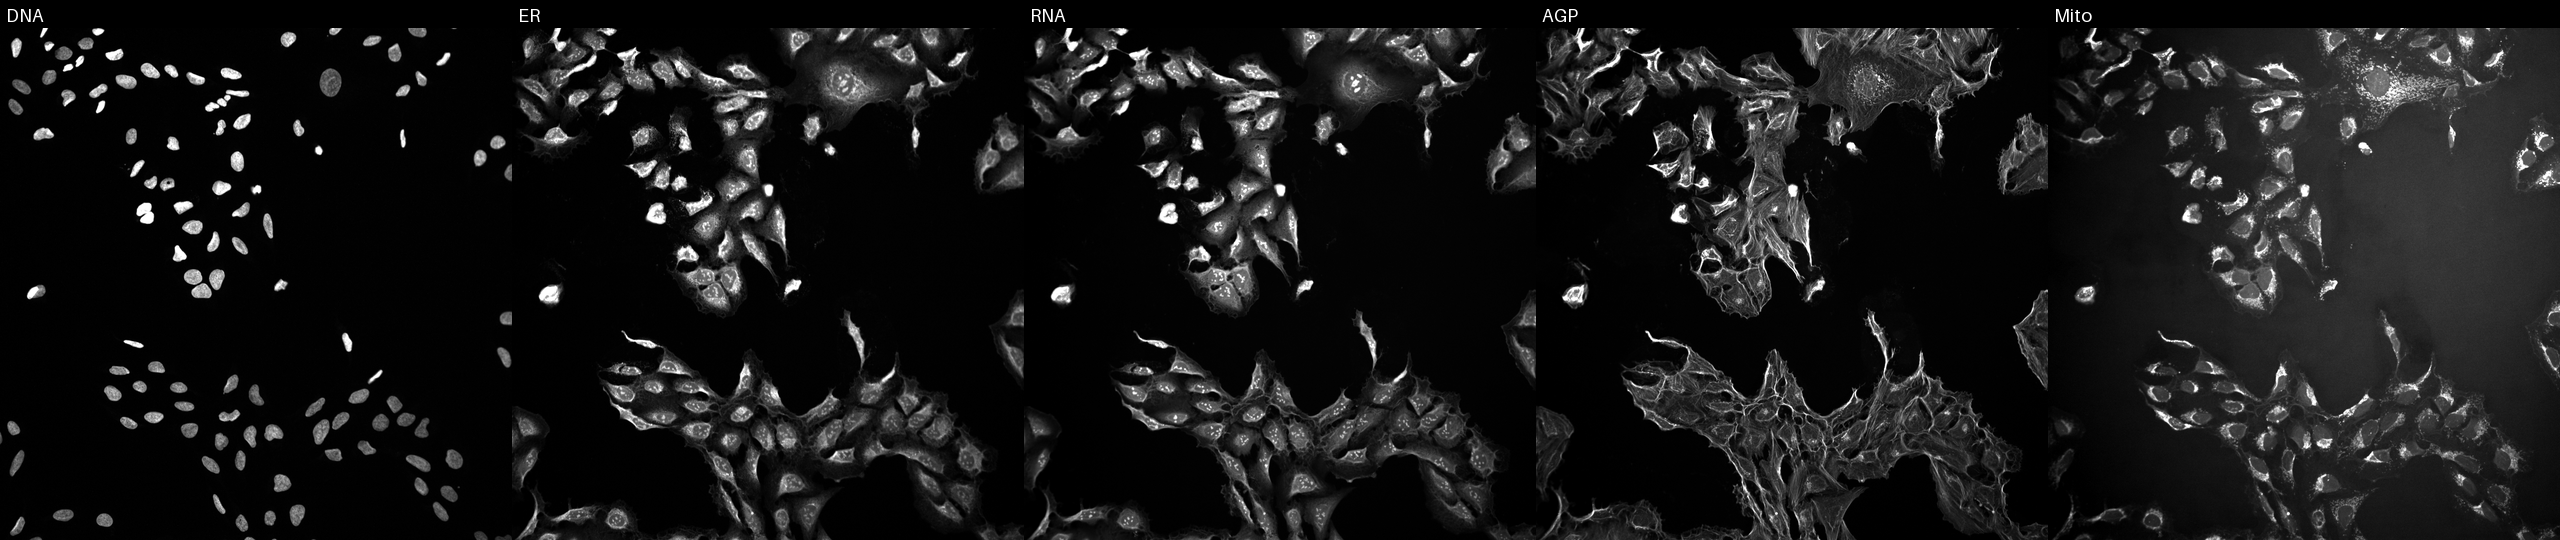
Five-channel Cell Painting image of U2OS cells perturbed with a small-molecule compound (InChIKey ZYGHJZDHTFUPRJ-UHFFFAOYSA-N). From left to right: DNA (nuclei); ER (endoplasmic reticulum); RNA (nucleoli and cytoplasmic RNA); AGP (actin cytoskeleton, Golgi, and plasma membrane); Mito (mitochondria). Source 10, plate Dest210727-153003, well J18.